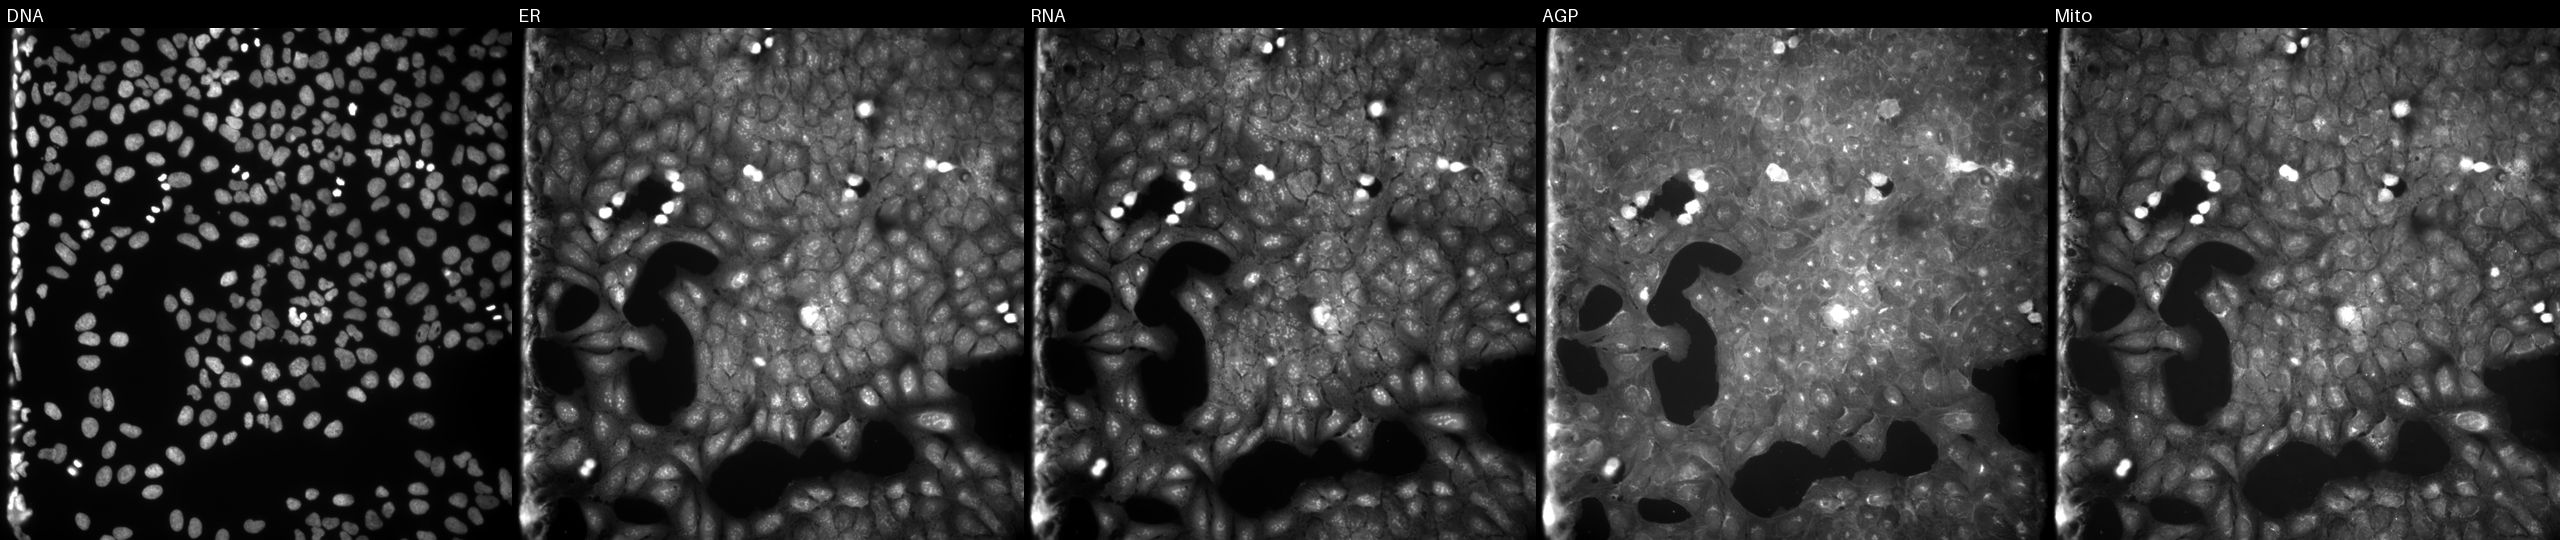
U2OS cells, Cell Painting assay, perturbed with a small-molecule compound (InChIKey BDHVYIYKWYEFKQ-UHFFFAOYSA-N). Channels (left→right): DNA (nuclei); ER (endoplasmic reticulum); RNA (nucleoli and cytoplasmic RNA); AGP (actin cytoskeleton, Golgi, and plasma membrane); Mito (mitochondria). Each panel is percentile-stretched 16-bit fluorescence.